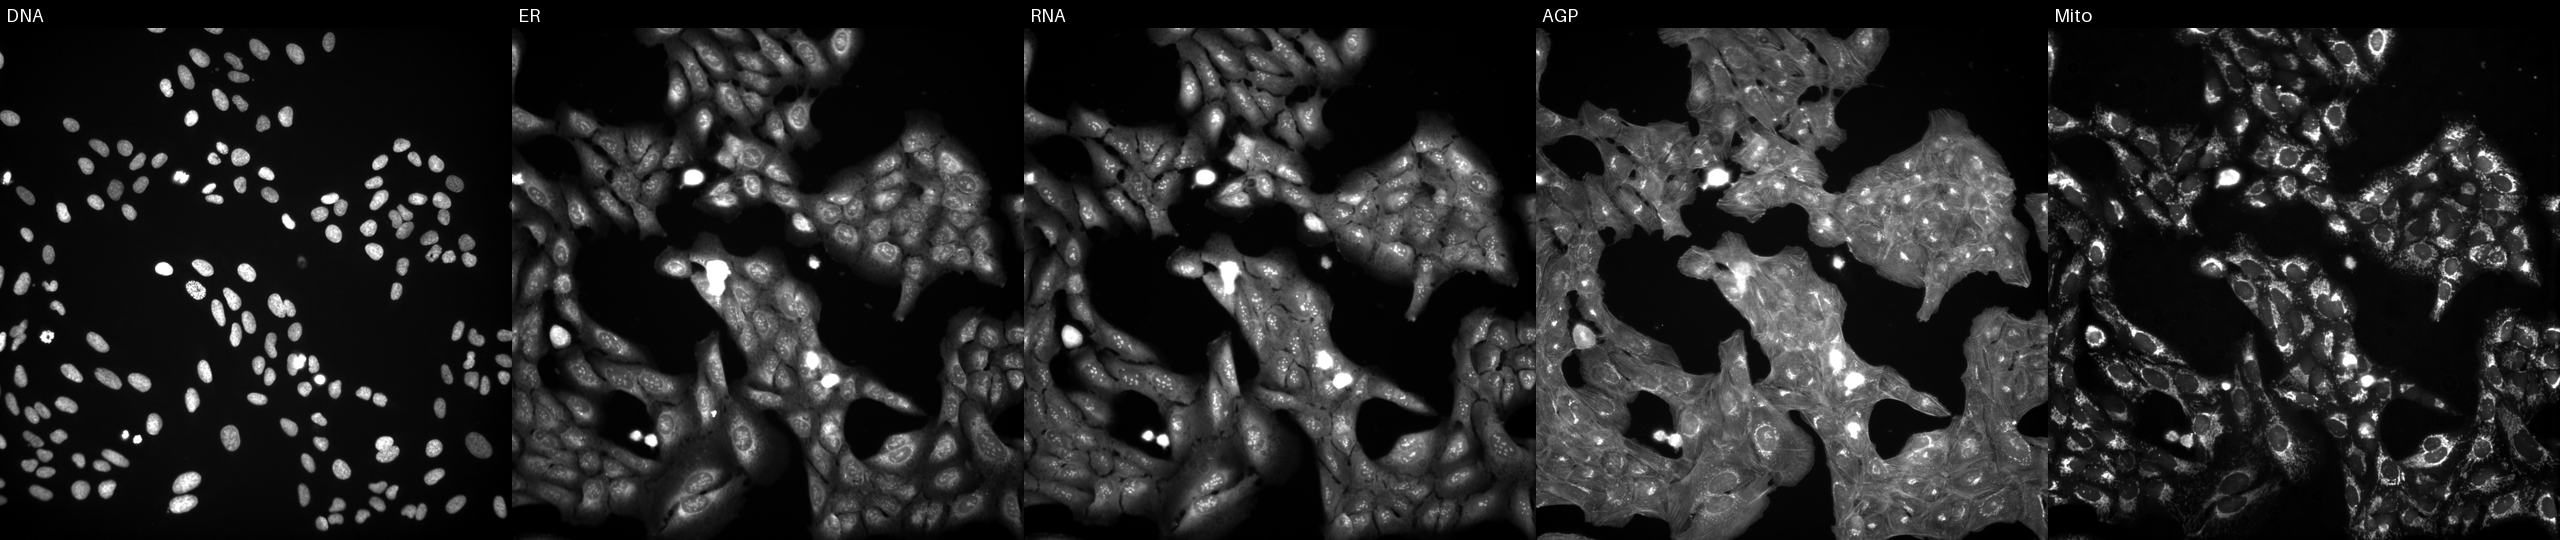
Five-channel Cell Painting image of U2OS cells perturbed with a small-molecule compound (InChIKey QIHBWVVVRYYYRO-UHFFFAOYSA-N) (JUMP id JCP2022_073628). The five panels, left to right, show DNA, ER, RNA, AGP, and Mito.